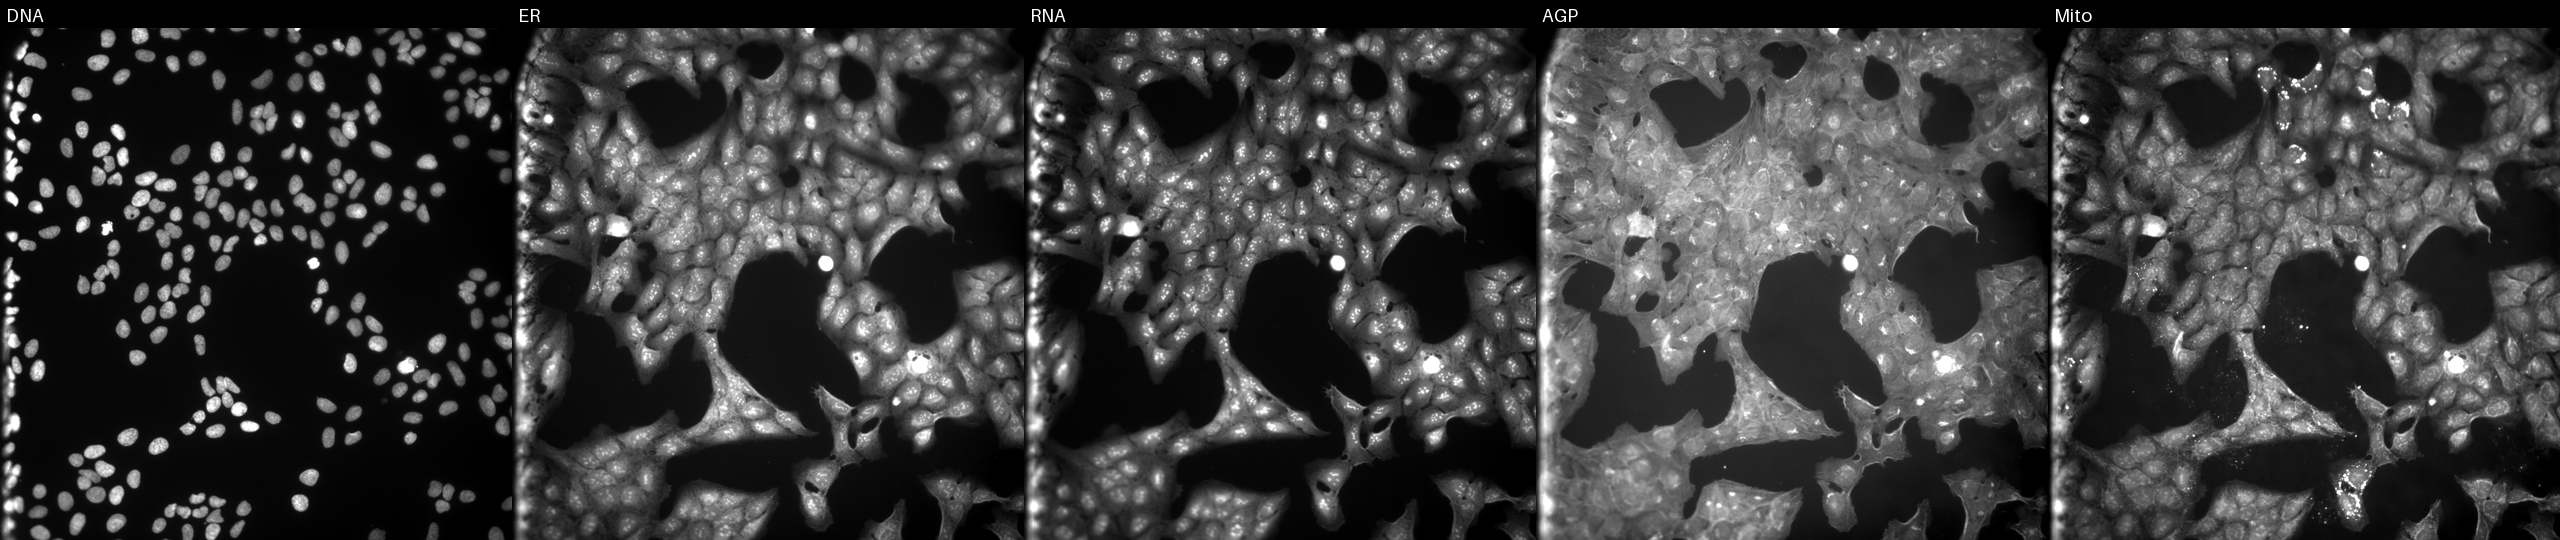
From left to right: DNA (nuclei); ER (endoplasmic reticulum); RNA (nucleoli and cytoplasmic RNA); AGP (actin cytoskeleton, Golgi, and plasma membrane); Mito (mitochondria). U2OS osteosarcoma cells exposed to a small-molecule compound (InChIKey MLEREFHIVXDOQX-UHFFFAOYSA-N). Cell Painting assay, JUMP-CP dataset. Source 9, plate GR00003382, well Z06.